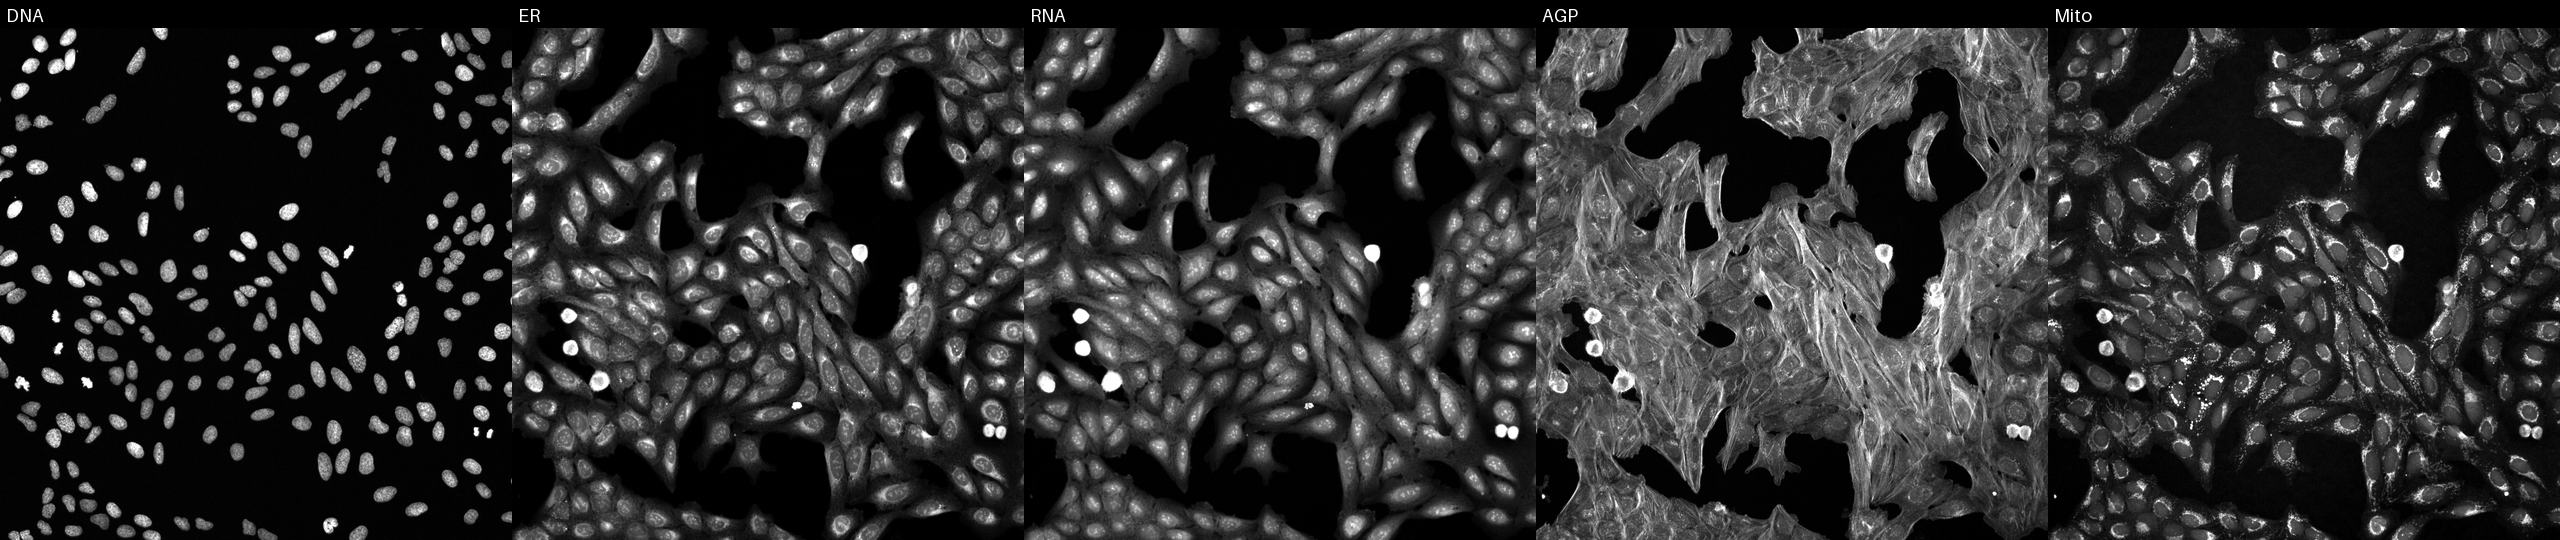
Five-channel Cell Painting image of U2OS cells treated with DMSO vehicle only (negative control) (JUMP id JCP2022_033924). From left to right: DNA (nuclei); ER (endoplasmic reticulum); RNA (nucleoli and cytoplasmic RNA); AGP (actin cytoskeleton, Golgi, and plasma membrane); Mito (mitochondria). Source 6, plate 110000293093, well D03.